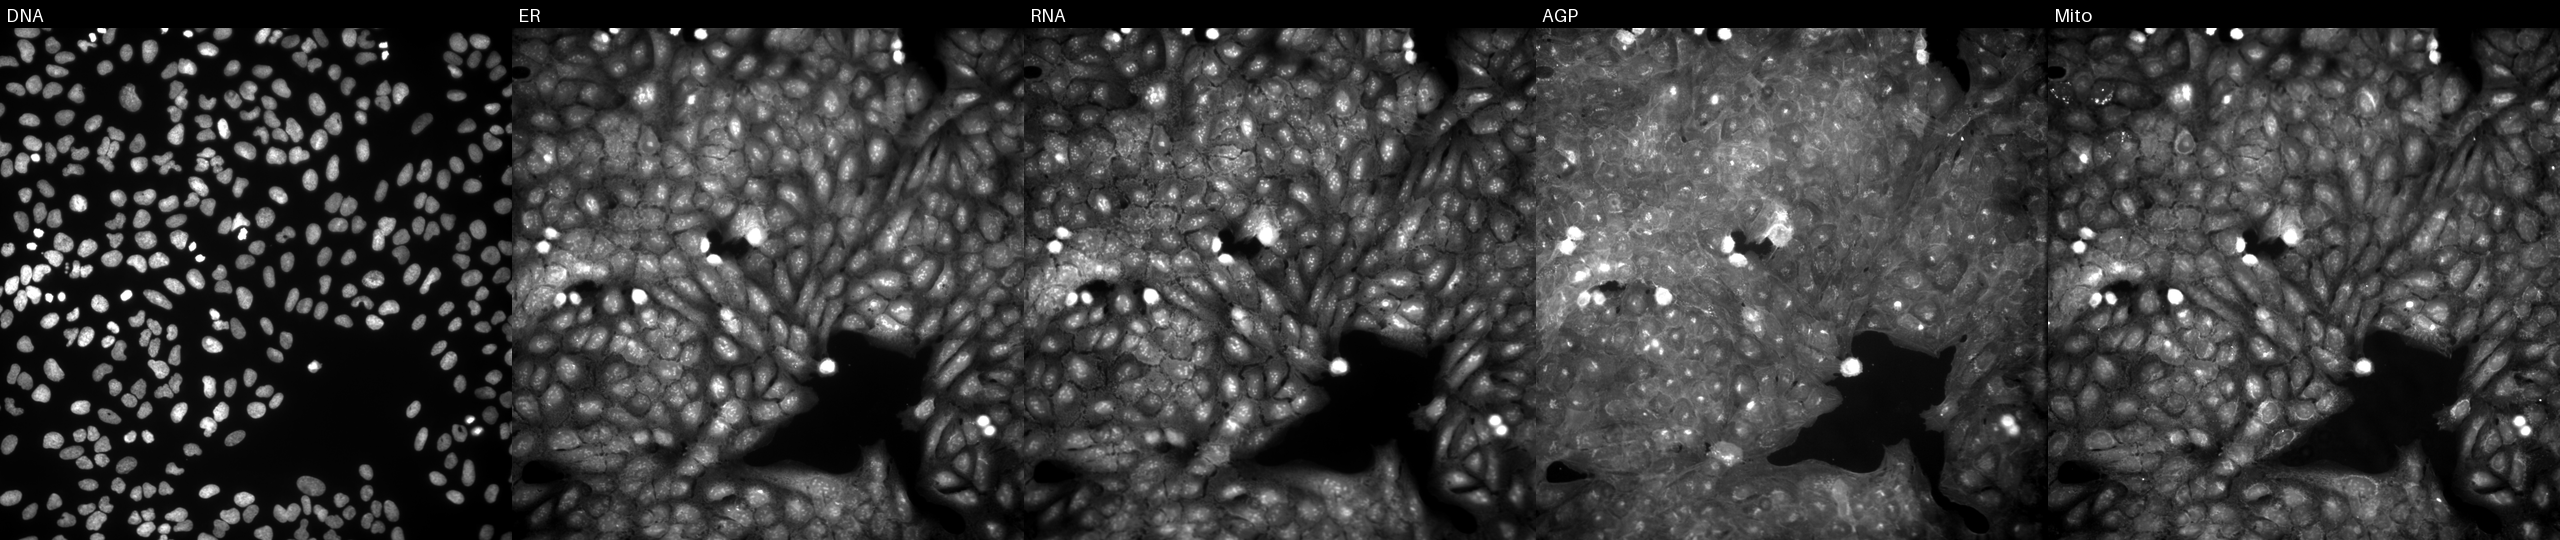
High-content fluorescence microscopy (Cell Painting). Cell line: U2OS. Perturbation: exposed to a small-molecule compound (JUMP id JCP2022_015795). From left to right: DNA (nuclei); ER (endoplasmic reticulum); RNA (nucleoli and cytoplasmic RNA); AGP (actin cytoskeleton, Golgi, and plasma membrane); Mito (mitochondria).